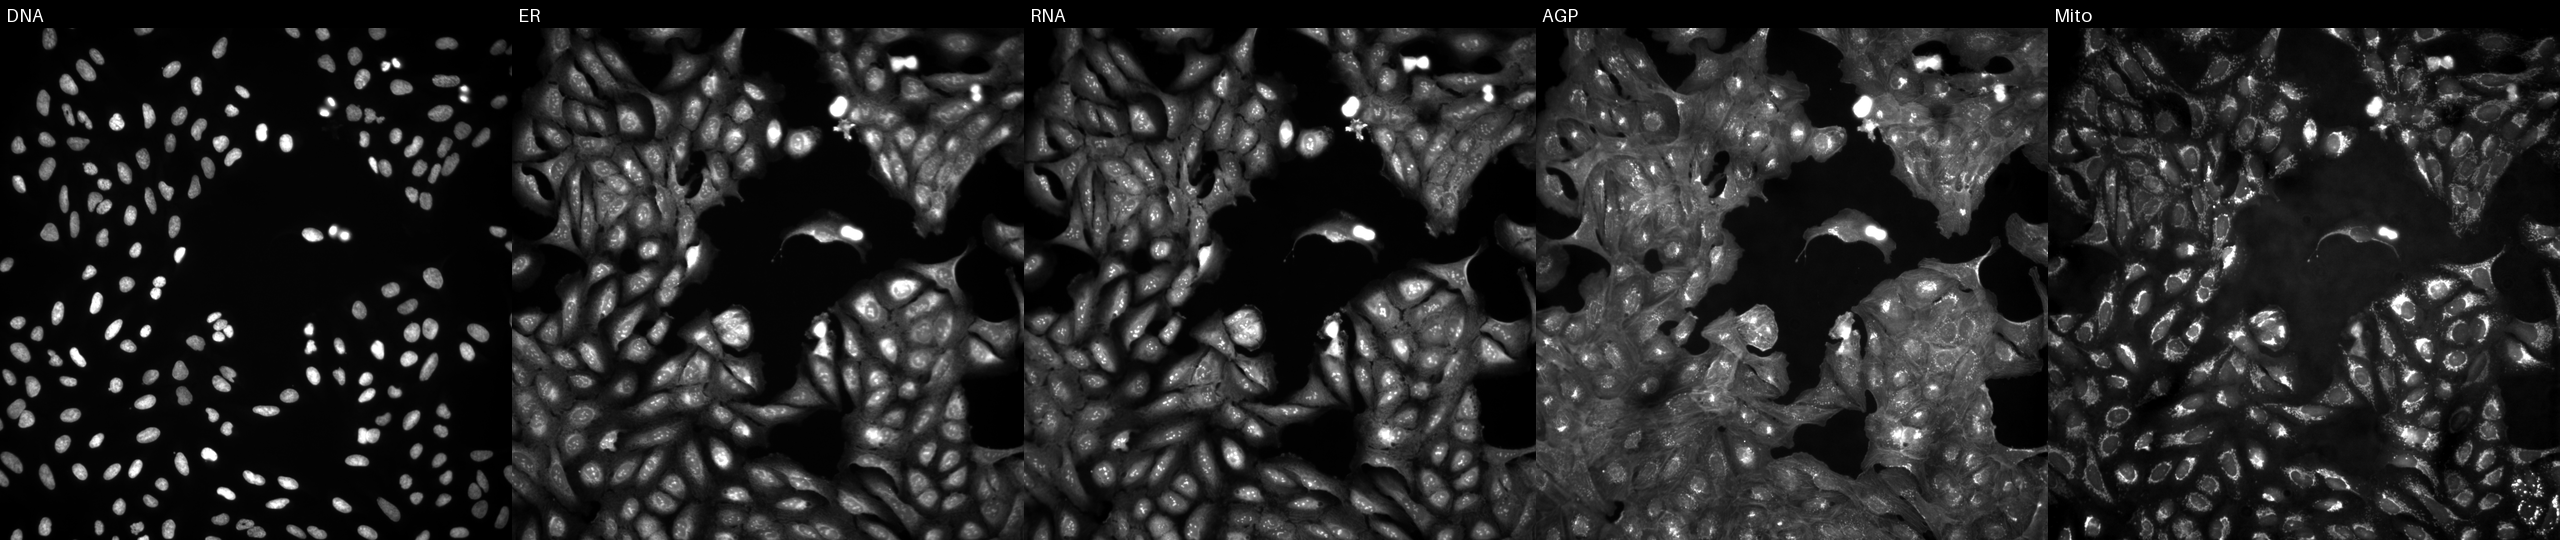
This image strip shows the five Cell Painting channels for a single field of U2OS cells untreated (empty-well control) (JUMP id JCP2022_999999). From left to right: DNA, ER, RNA, AGP, and Mito. Source 4, plate BR00123946, well G20.